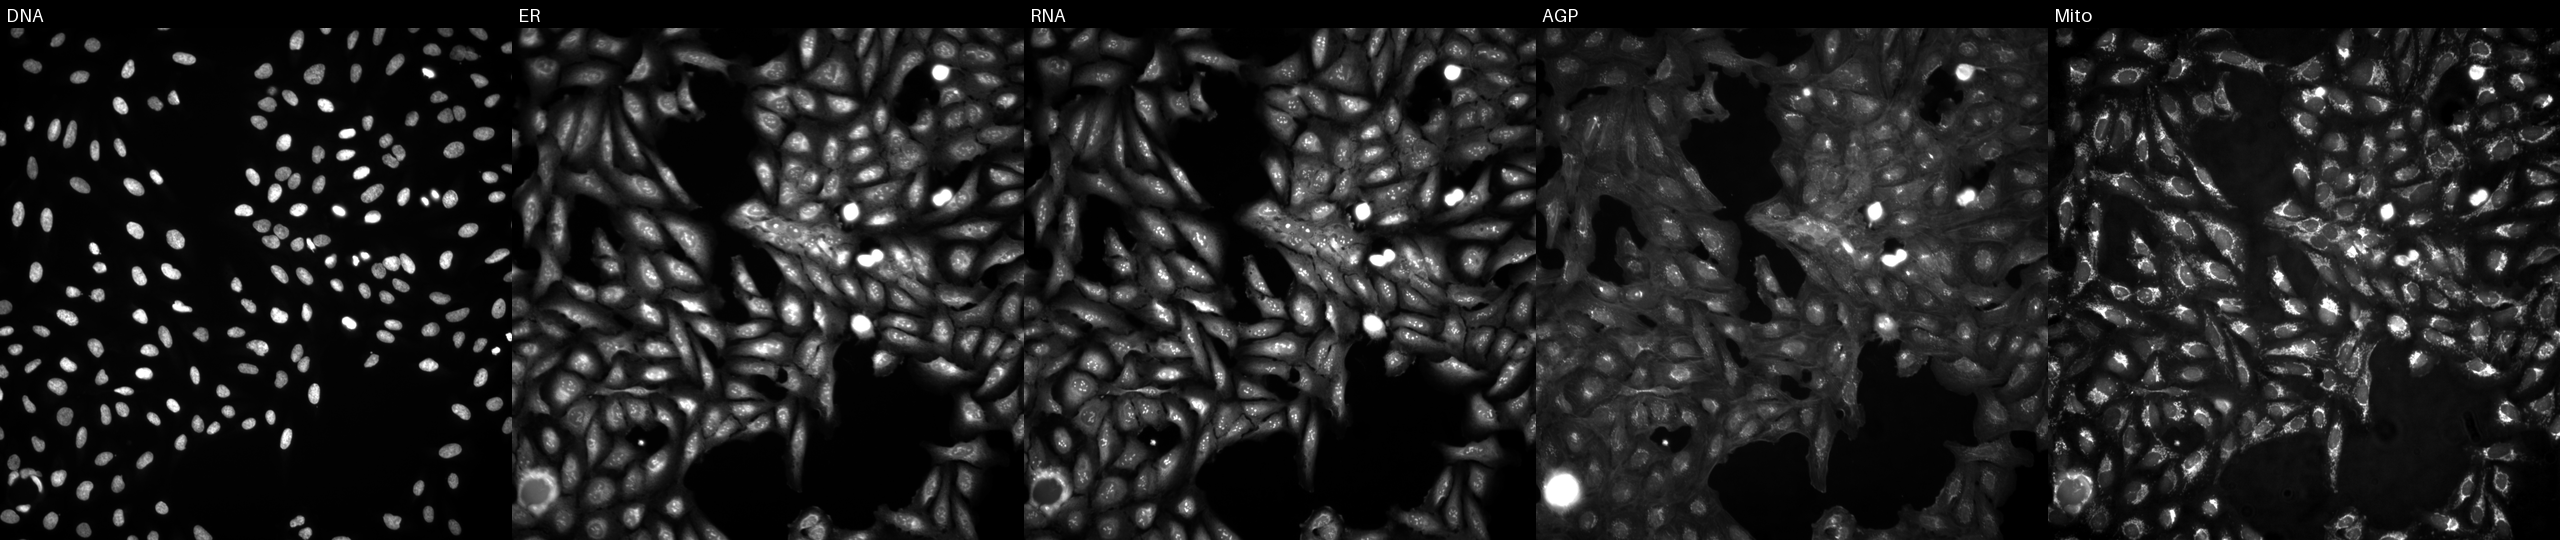
High-content fluorescence microscopy (Cell Painting). Cell line: U2OS. Perturbation: in an empty control well (no perturbation). Channels (left→right): DNA (nuclei); ER (endoplasmic reticulum); RNA (nucleoli and cytoplasmic RNA); AGP (actin cytoskeleton, Golgi, and plasma membrane); Mito (mitochondria).